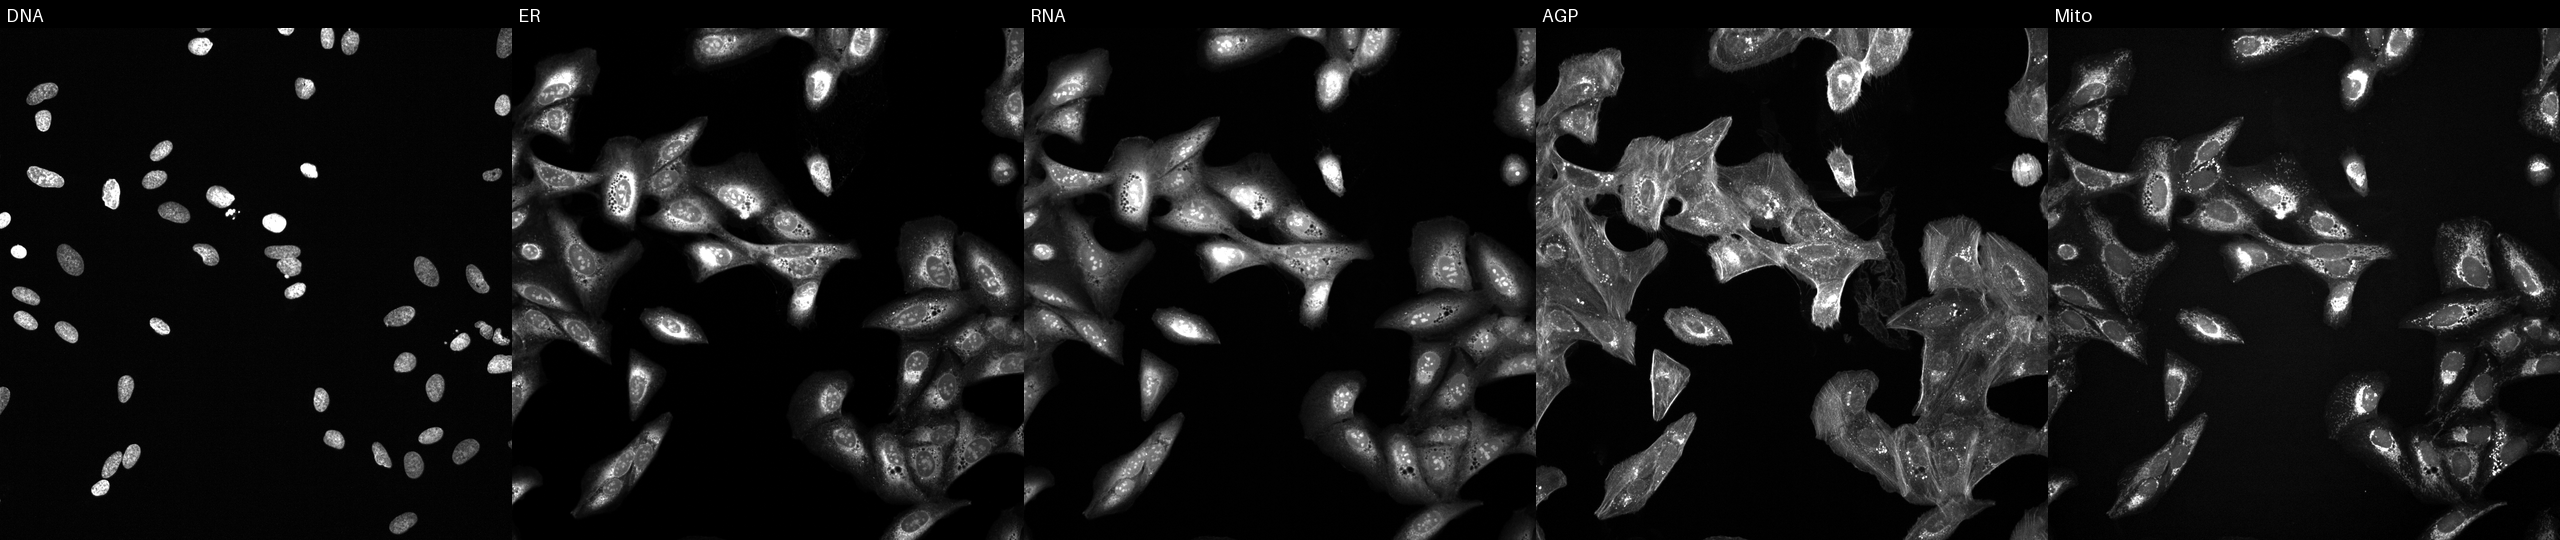
From left to right: DNA, ER, RNA, AGP, and Mito. U2OS osteosarcoma cells exposed to a small-molecule compound. Cell Painting assay, JUMP-CP dataset. Source 6, plate 110000293082, well G04.